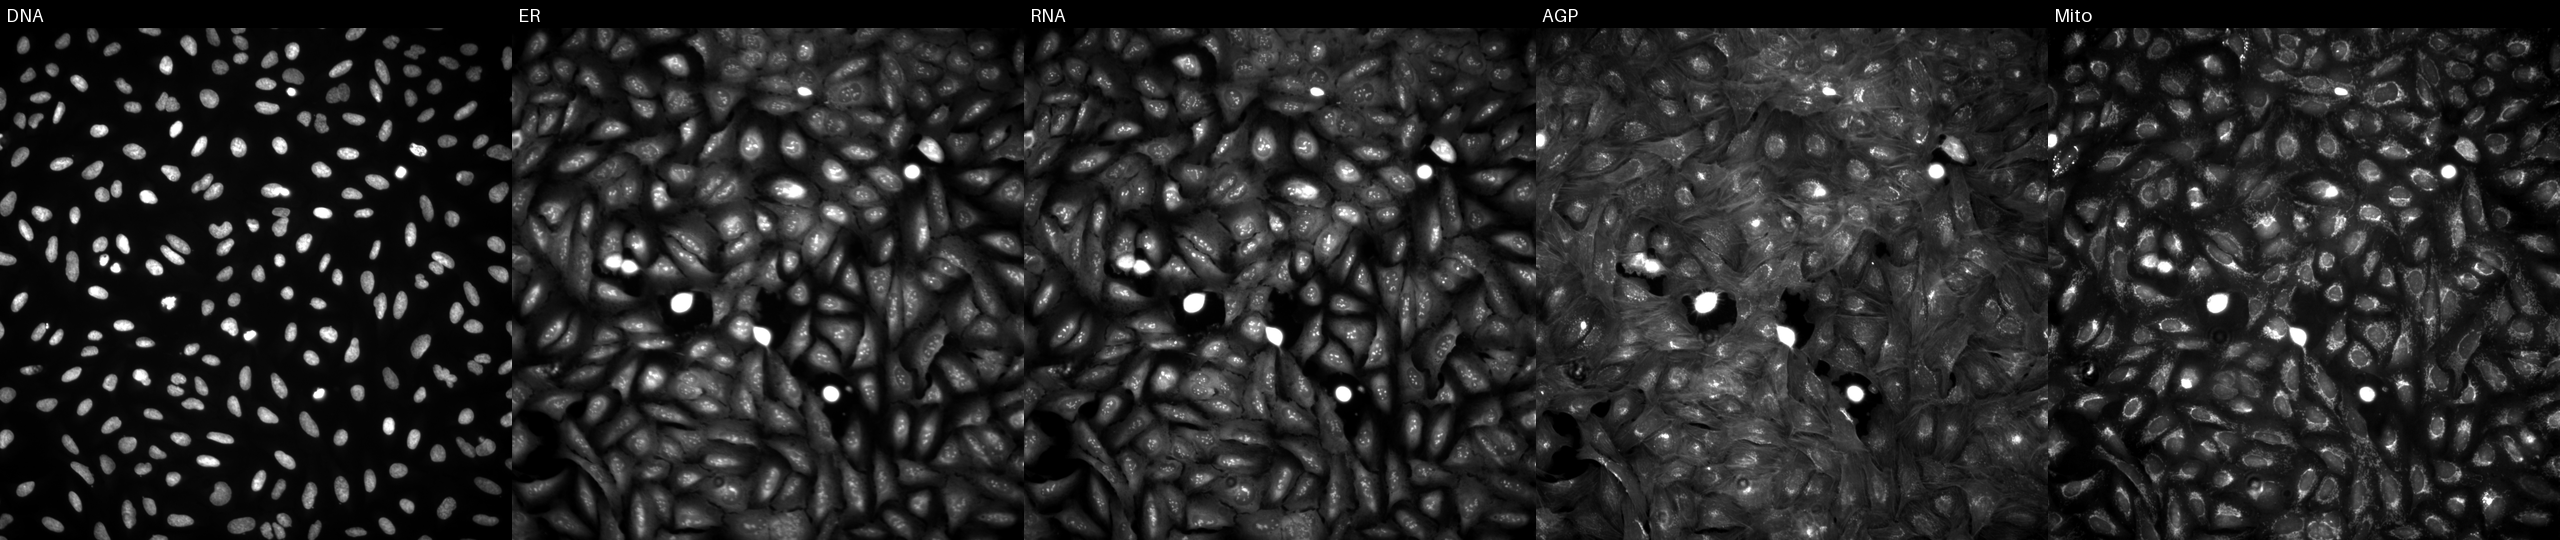
The five panels, left to right, show Hoechst 33342, concanavalin A, SYTO 14, phalloidin and WGA, MitoTracker. U2OS osteosarcoma cells with OPRL1 overexpressed (ORF). Cell Painting assay, JUMP-CP dataset.